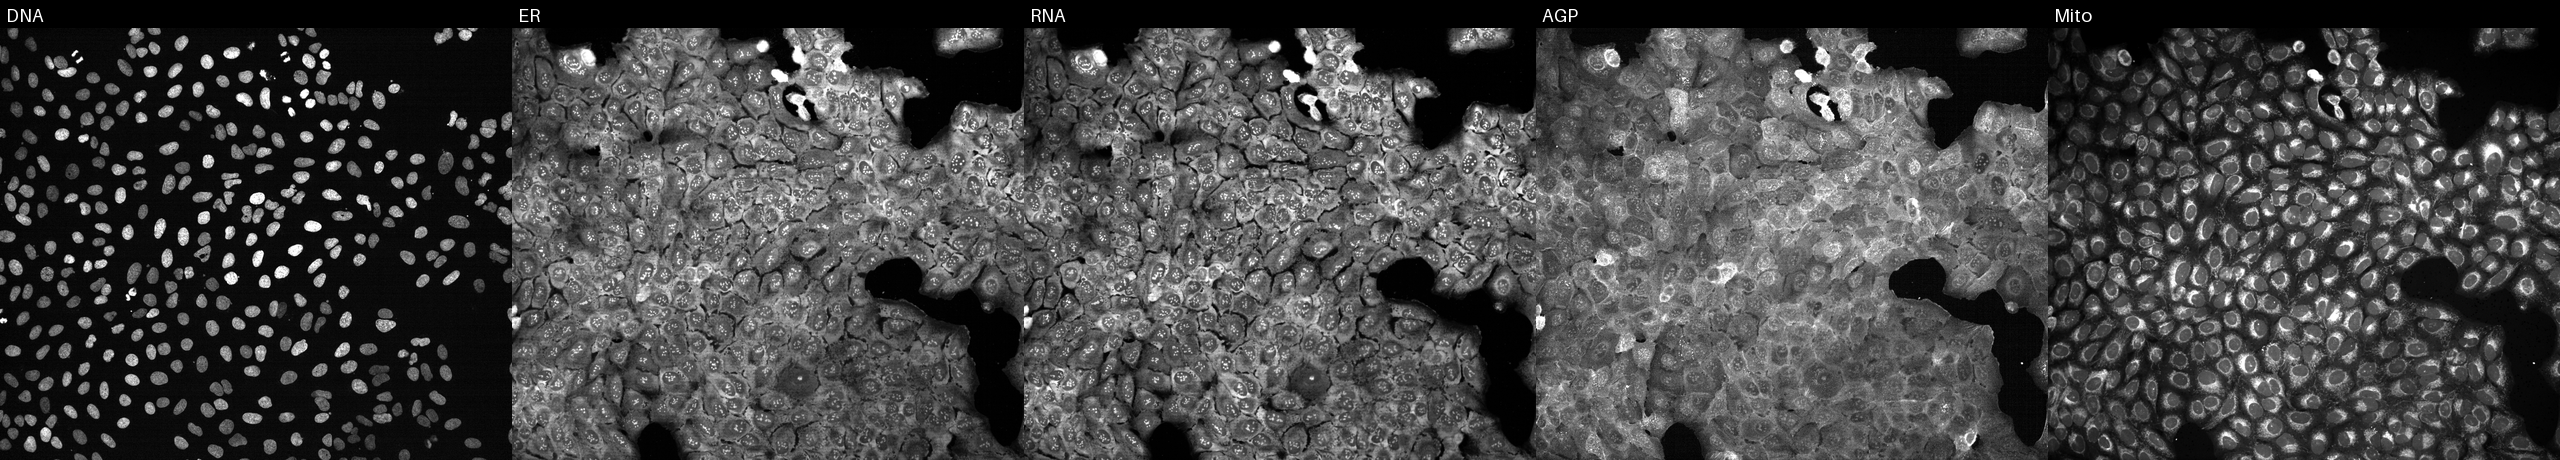
Five-channel Cell Painting image of U2OS cells following CRISPR knockout of NDST3 (JUMP id JCP2022_804470). Channels (left→right): Hoechst 33342, concanavalin A, SYTO 14, phalloidin and WGA, MitoTracker. Source 13, plate CP-CC9-R2-02, well L16.